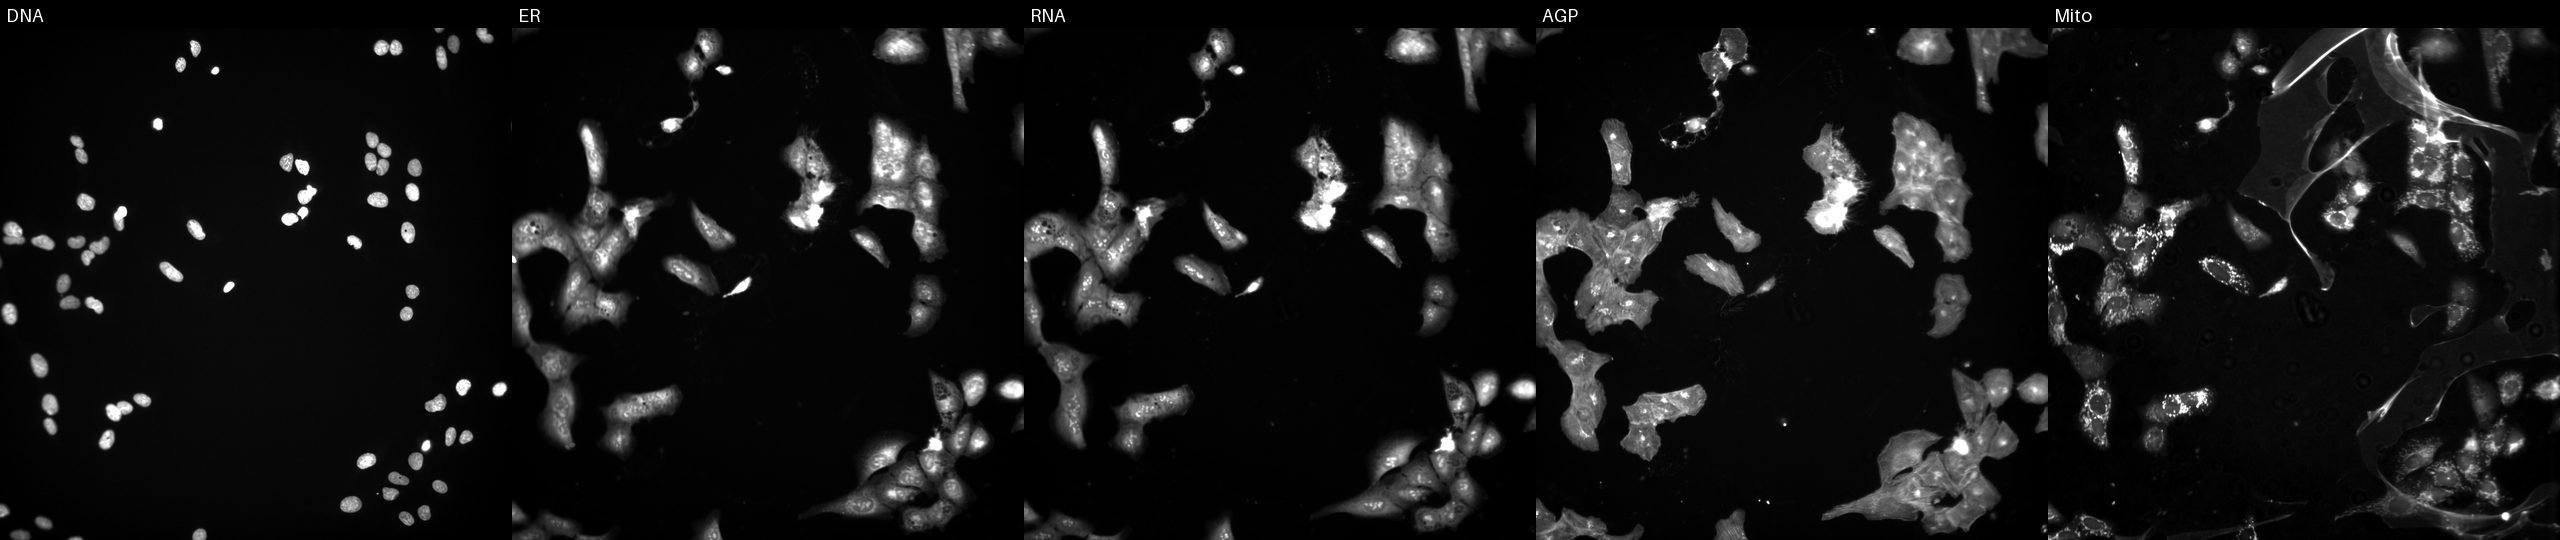
High-content fluorescence microscopy (Cell Painting). Cell line: U2OS. Perturbation: exposed to a small-molecule compound (InChIKey AJVXVYTVAAWZAP-UHFFFAOYSA-N) (JUMP id JCP2022_001890). The five panels, left to right, show Hoechst 33342, concanavalin A, SYTO 14, phalloidin and WGA, MitoTracker. Source 3, plate JCPQC051, well B01.